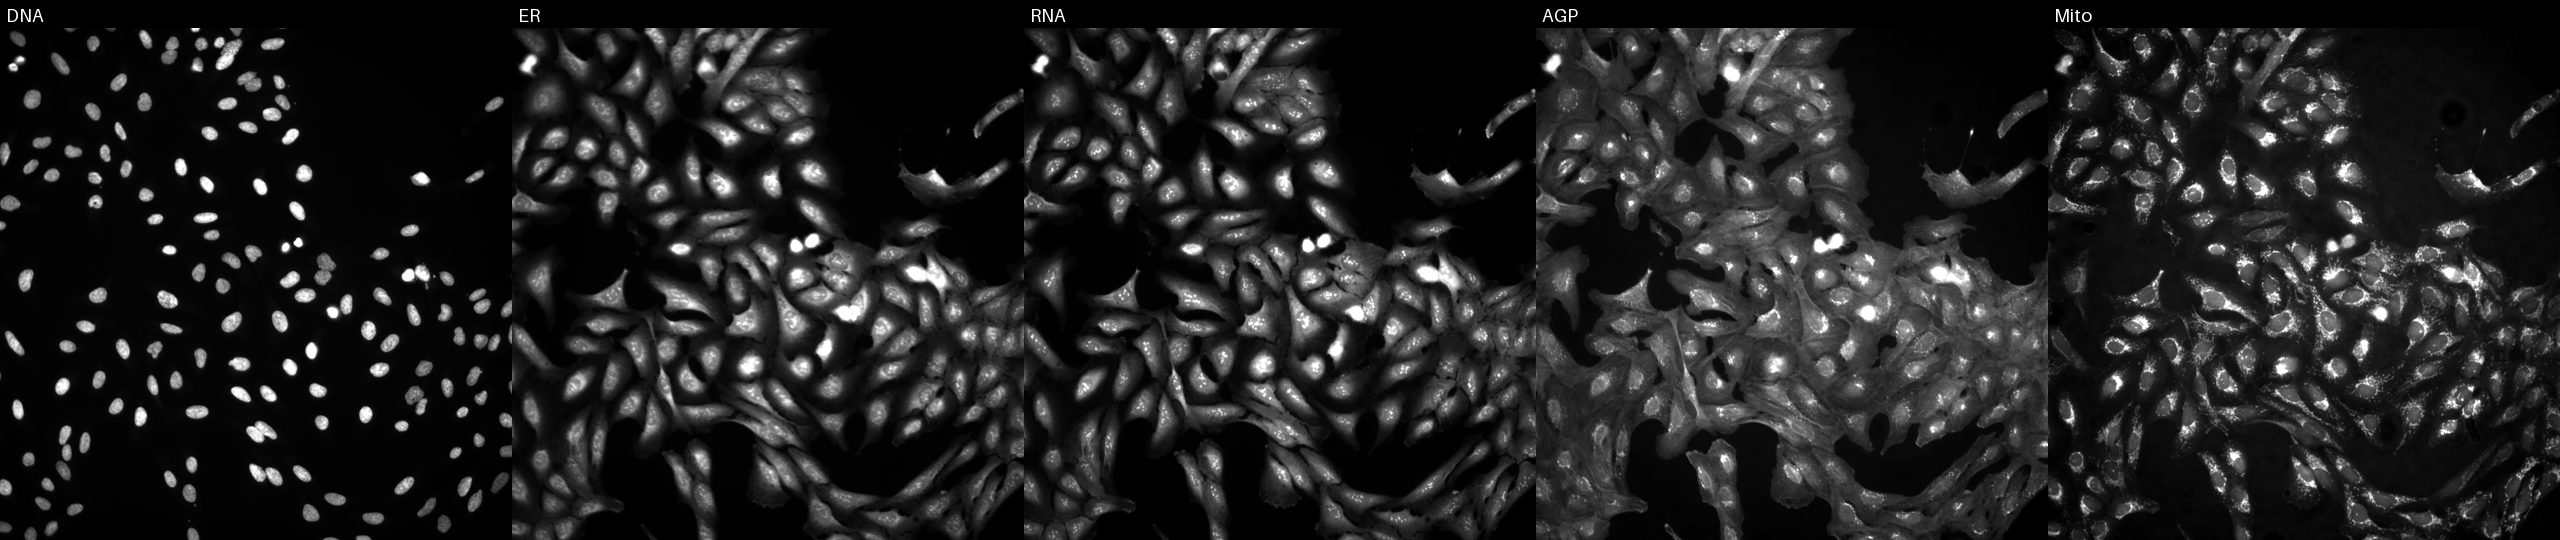
This image strip shows the five Cell Painting channels for a single field of U2OS cells untreated (empty-well control) (JUMP id JCP2022_999999). Panels show, left to right, DNA, ER, RNA, AGP, and Mito.